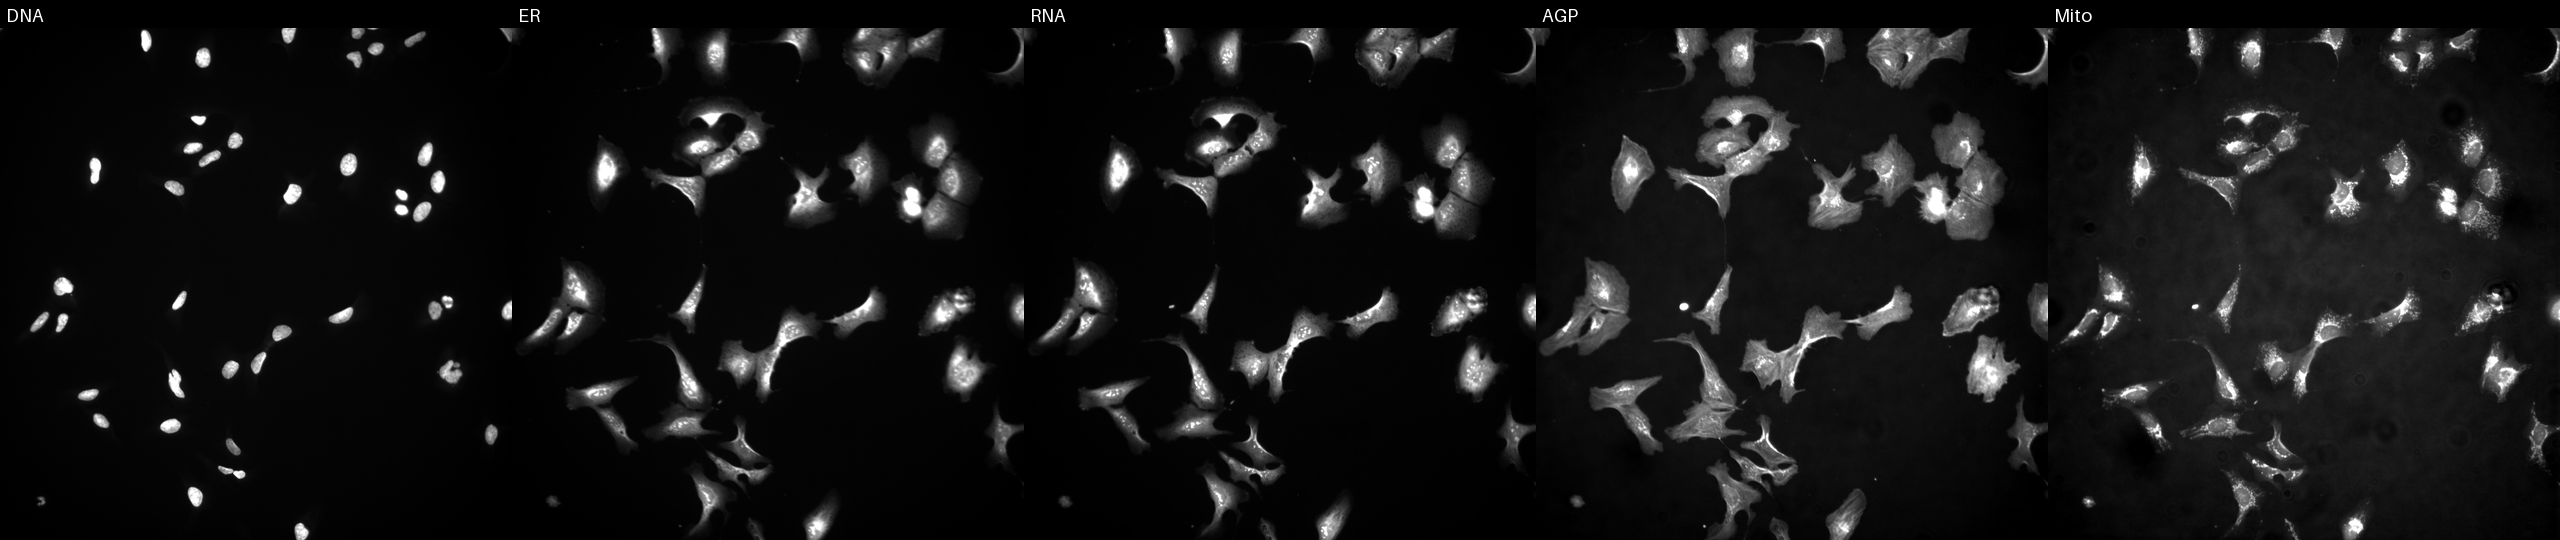
High-content fluorescence microscopy (Cell Painting). Cell line: U2OS. Perturbation: overexpressing WDR63 via ORF transduction (JUMP id JCP2022_904513). The five panels, left to right, show Hoechst 33342, concanavalin A, SYTO 14, phalloidin and WGA, MitoTracker. Source 4, plate BR00124784, well K21.